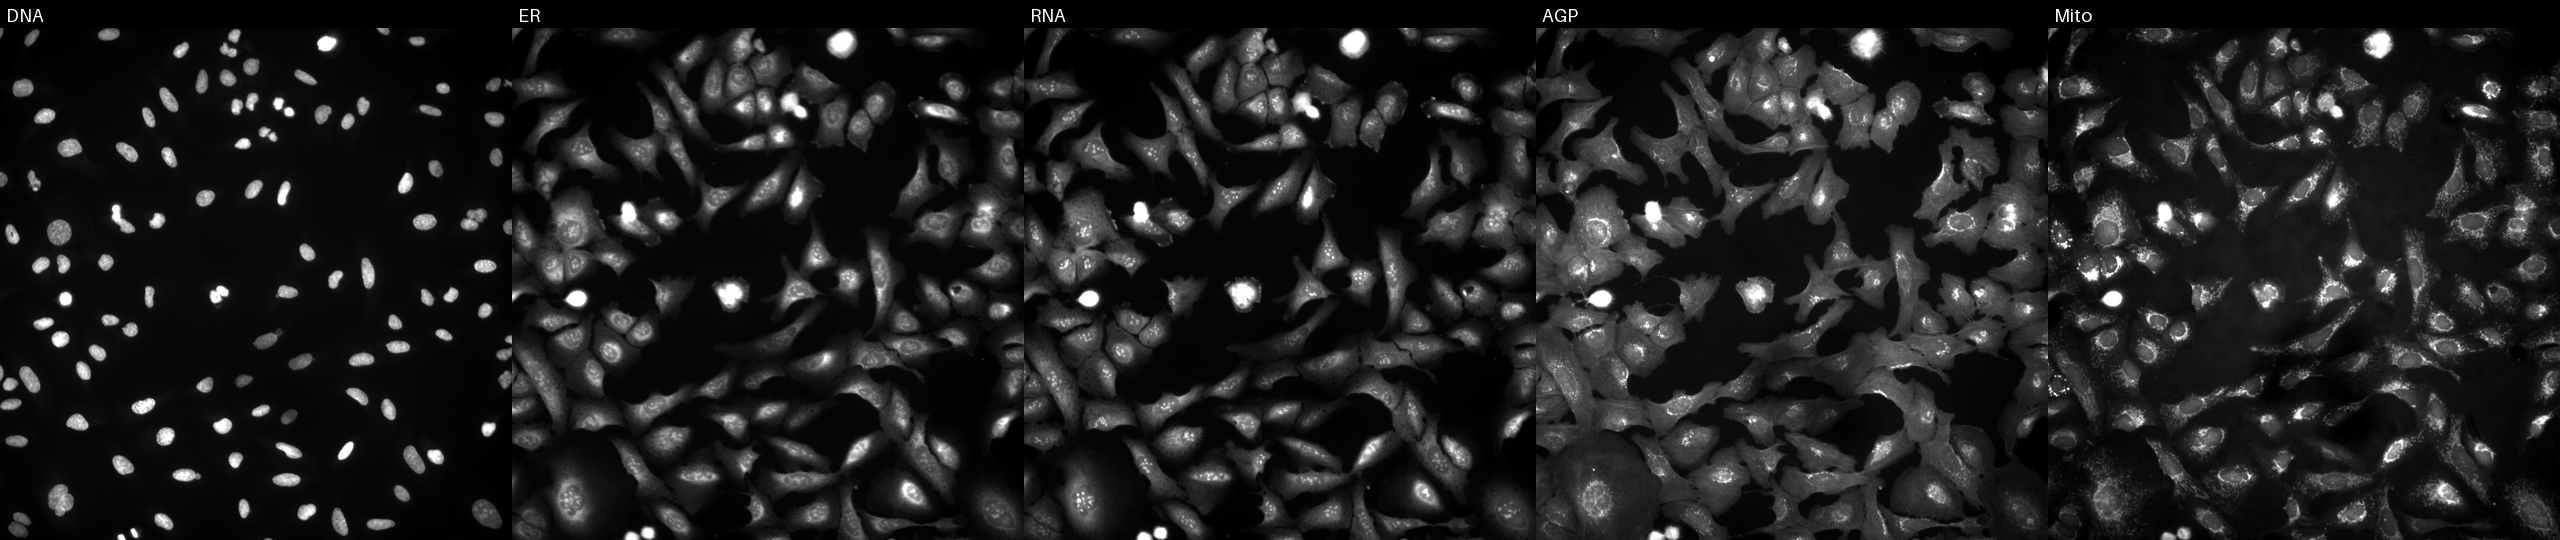
High-content fluorescence microscopy (Cell Painting). Cell line: U2OS. Perturbation: expressing BFP (ORF negative control) (JUMP id JCP2022_915128). Channels (left→right): DNA (nuclei); ER (endoplasmic reticulum); RNA (nucleoli and cytoplasmic RNA); AGP (actin cytoskeleton, Golgi, and plasma membrane); Mito (mitochondria).